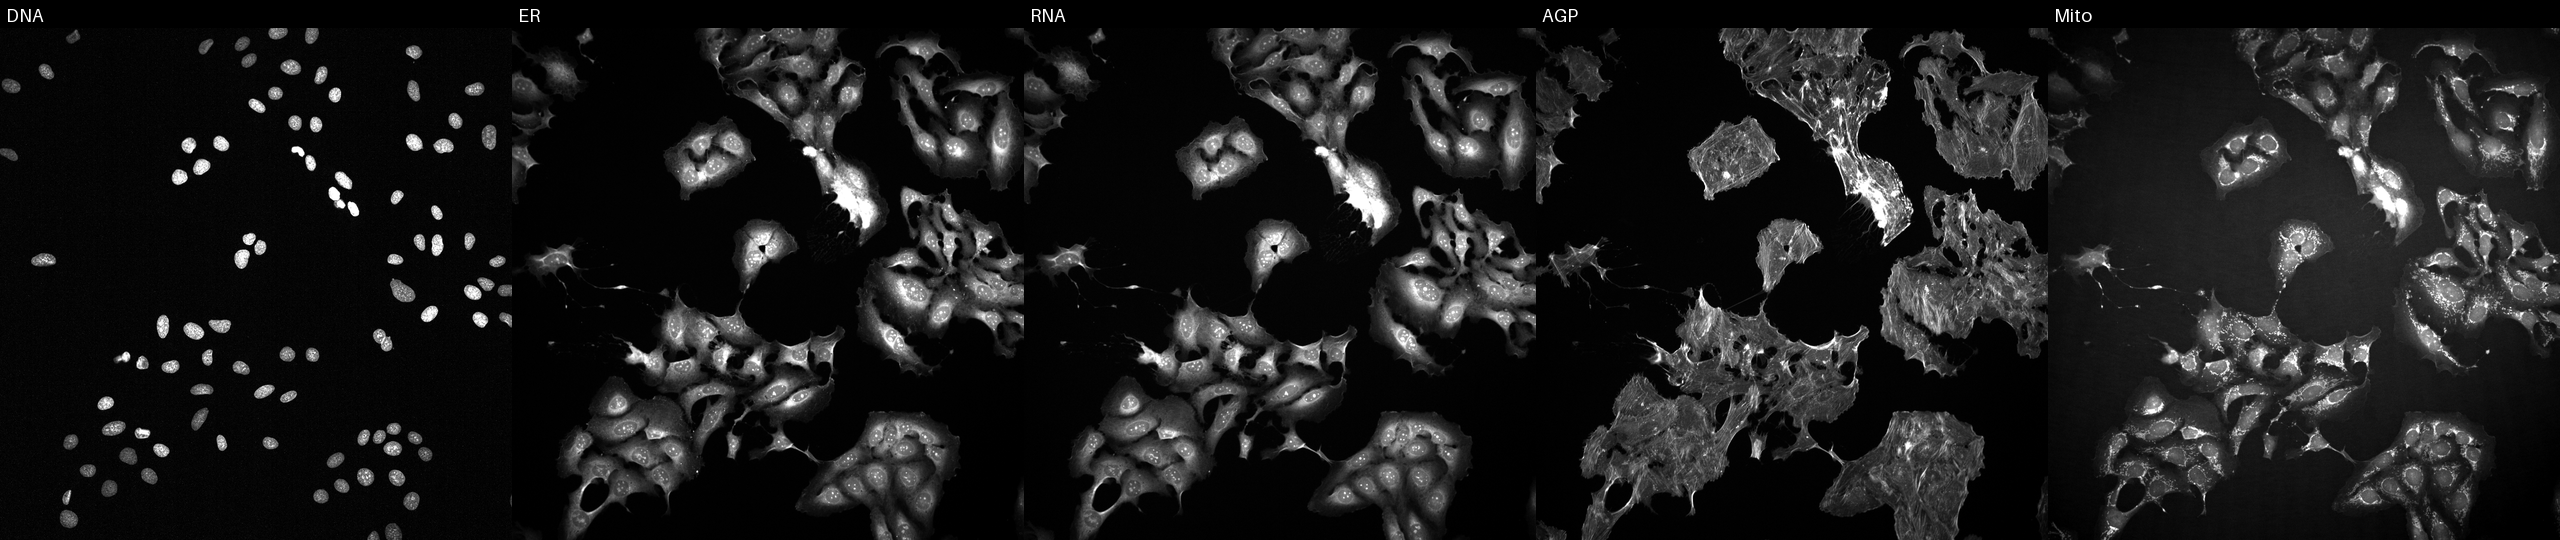
JUMP Cell Painting — COMPOUND plate. U2OS cells treated with FK-866 (positive-control compound). From left to right: DNA, ER, RNA, AGP, and Mito. Source 2, plate 1053601756, well P24.